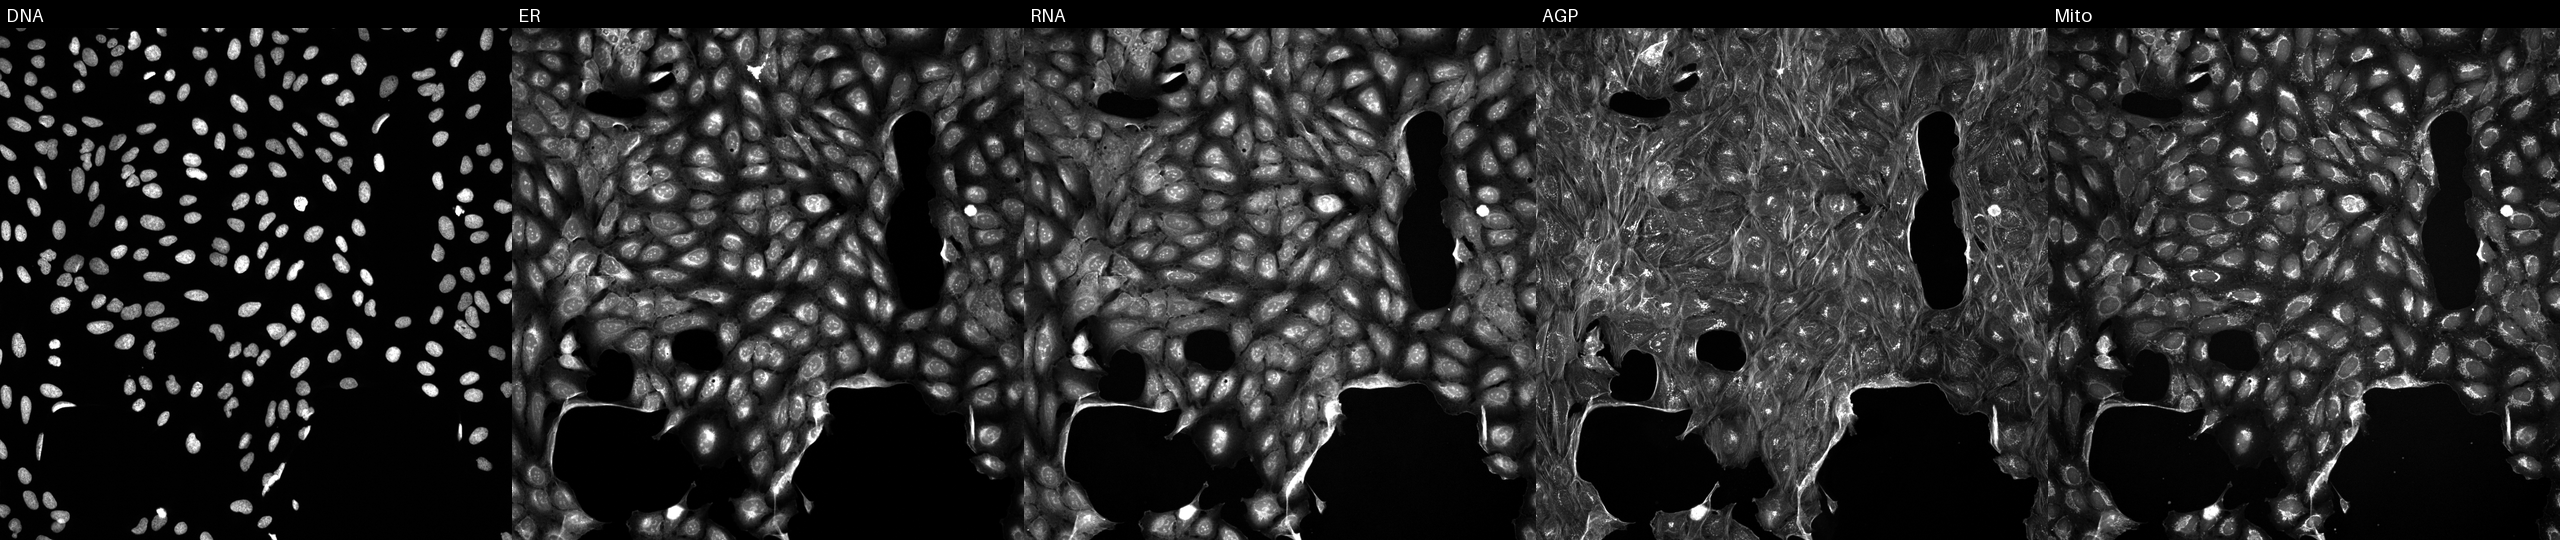
JUMP Cell Painting — TARGET2 plate. U2OS cells perturbed with a small-molecule compound (InChIKey UCAGLBKTLXCODC-UHFFFAOYSA-N). From left to right: DNA (nuclei); ER (endoplasmic reticulum); RNA (nucleoli and cytoplasmic RNA); AGP (actin cytoskeleton, Golgi, and plasma membrane); Mito (mitochondria). Source 5, plate ACPJUM032, well K03.